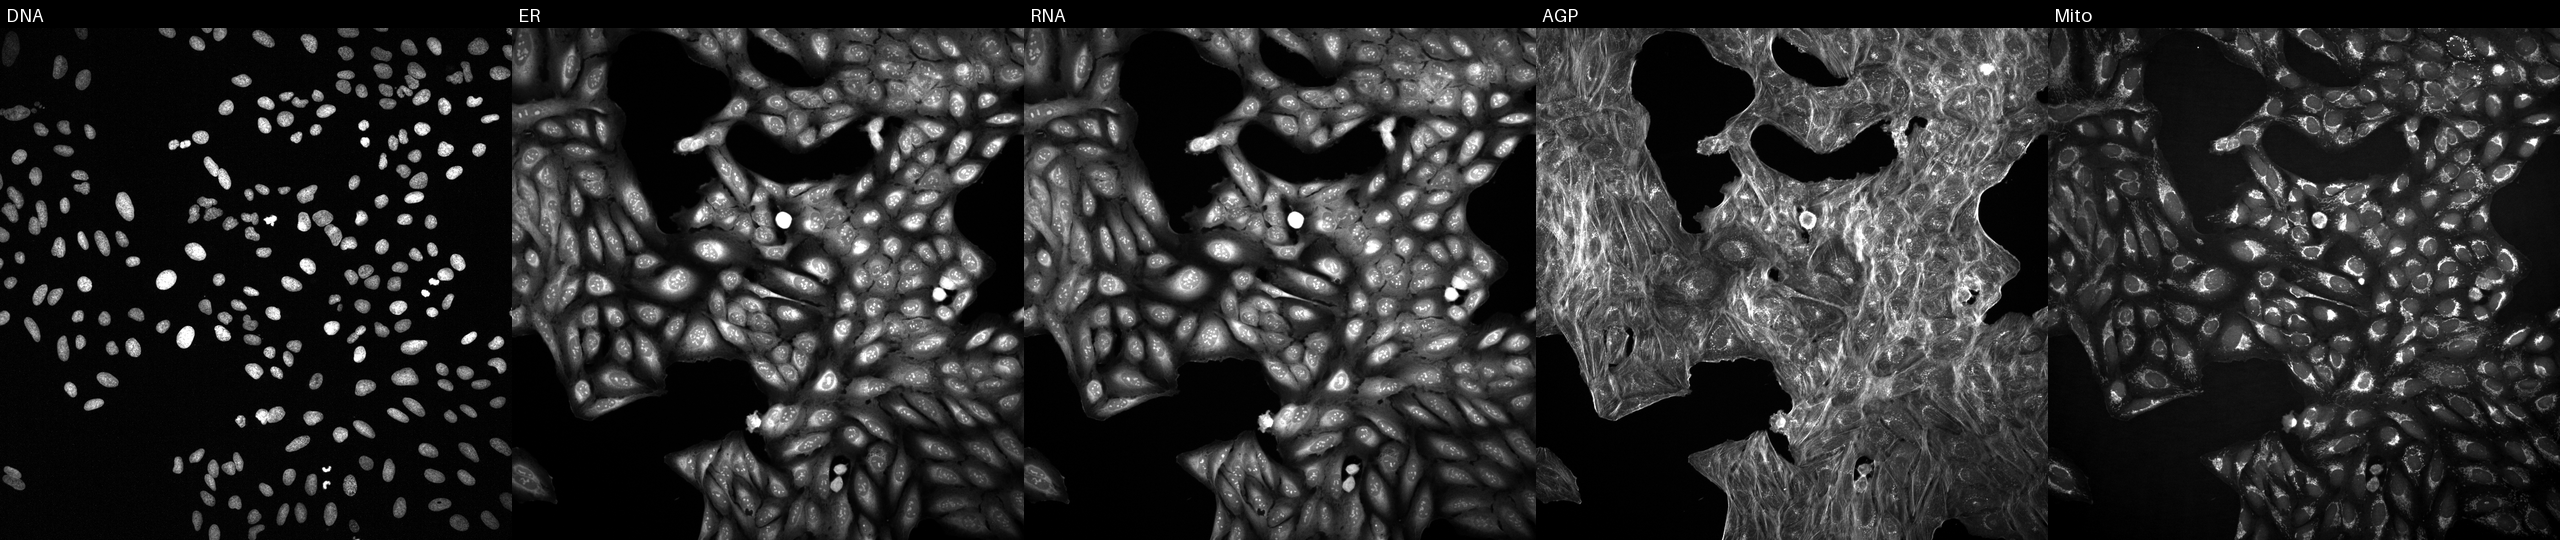
The five panels, left to right, show DNA, ER, RNA, AGP, and Mito. U2OS osteosarcoma cells treated with a small-molecule compound (InChIKey CSTVJCHUHHLAMZ-UHFFFAOYSA-N). Cell Painting assay, JUMP-CP dataset. Source 2, plate 1053601756, well G03.